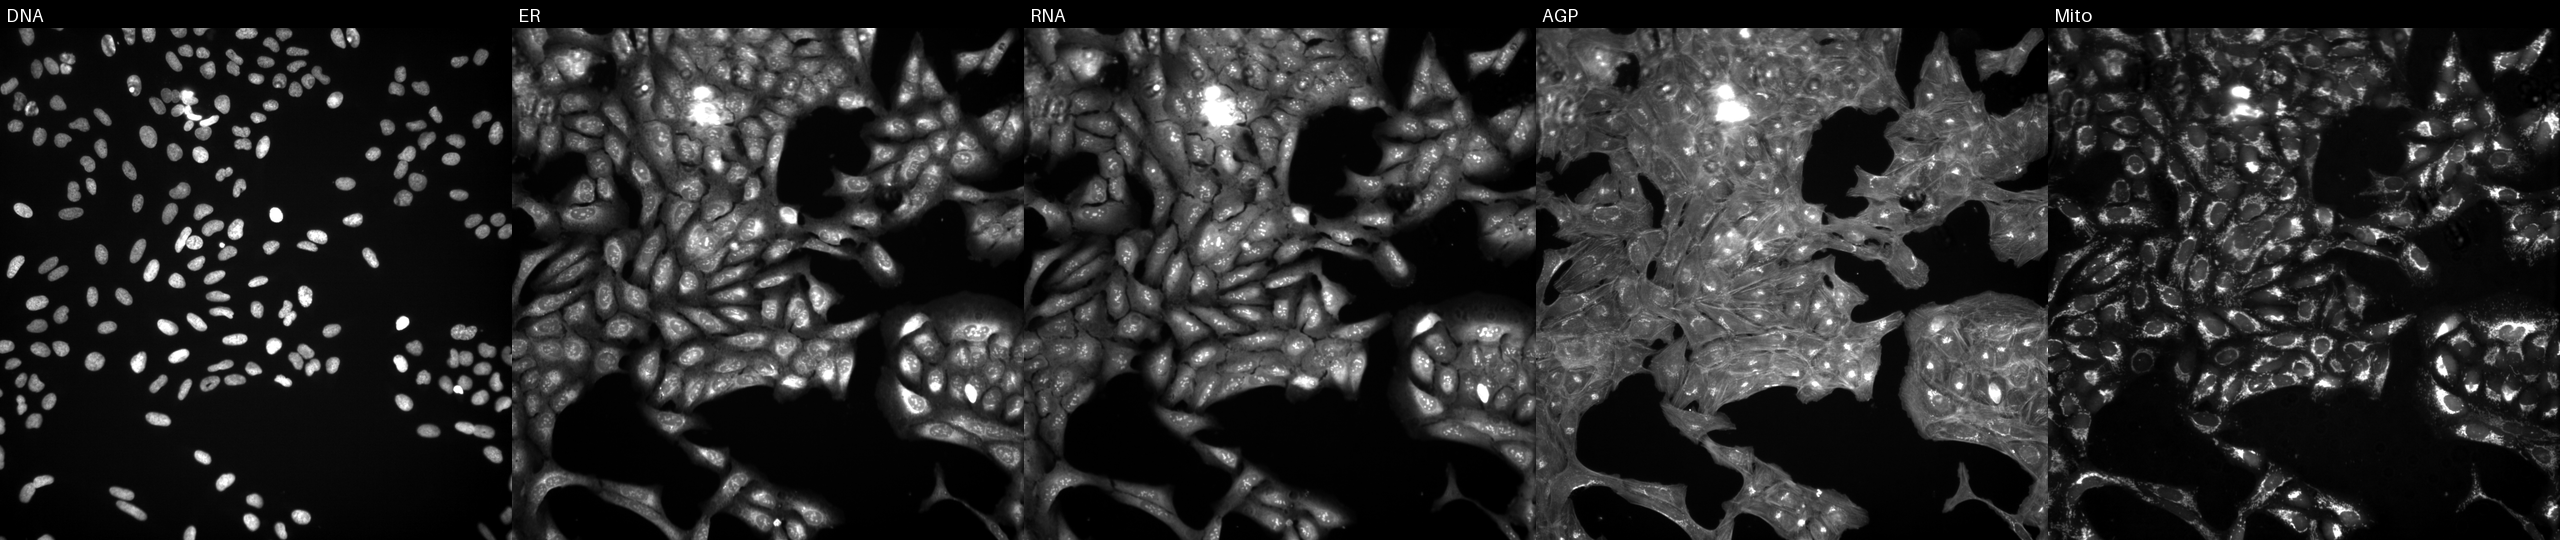
This image strip shows the five Cell Painting channels for a single field of U2OS cells perturbed with a small-molecule compound (InChIKey CMSMOCZEIVJLDB-UHFFFAOYSA-N) (JUMP id JCP2022_012146). Panels show, left to right, DNA (nuclei); ER (endoplasmic reticulum); RNA (nucleoli and cytoplasmic RNA); AGP (actin cytoskeleton, Golgi, and plasma membrane); Mito (mitochondria).